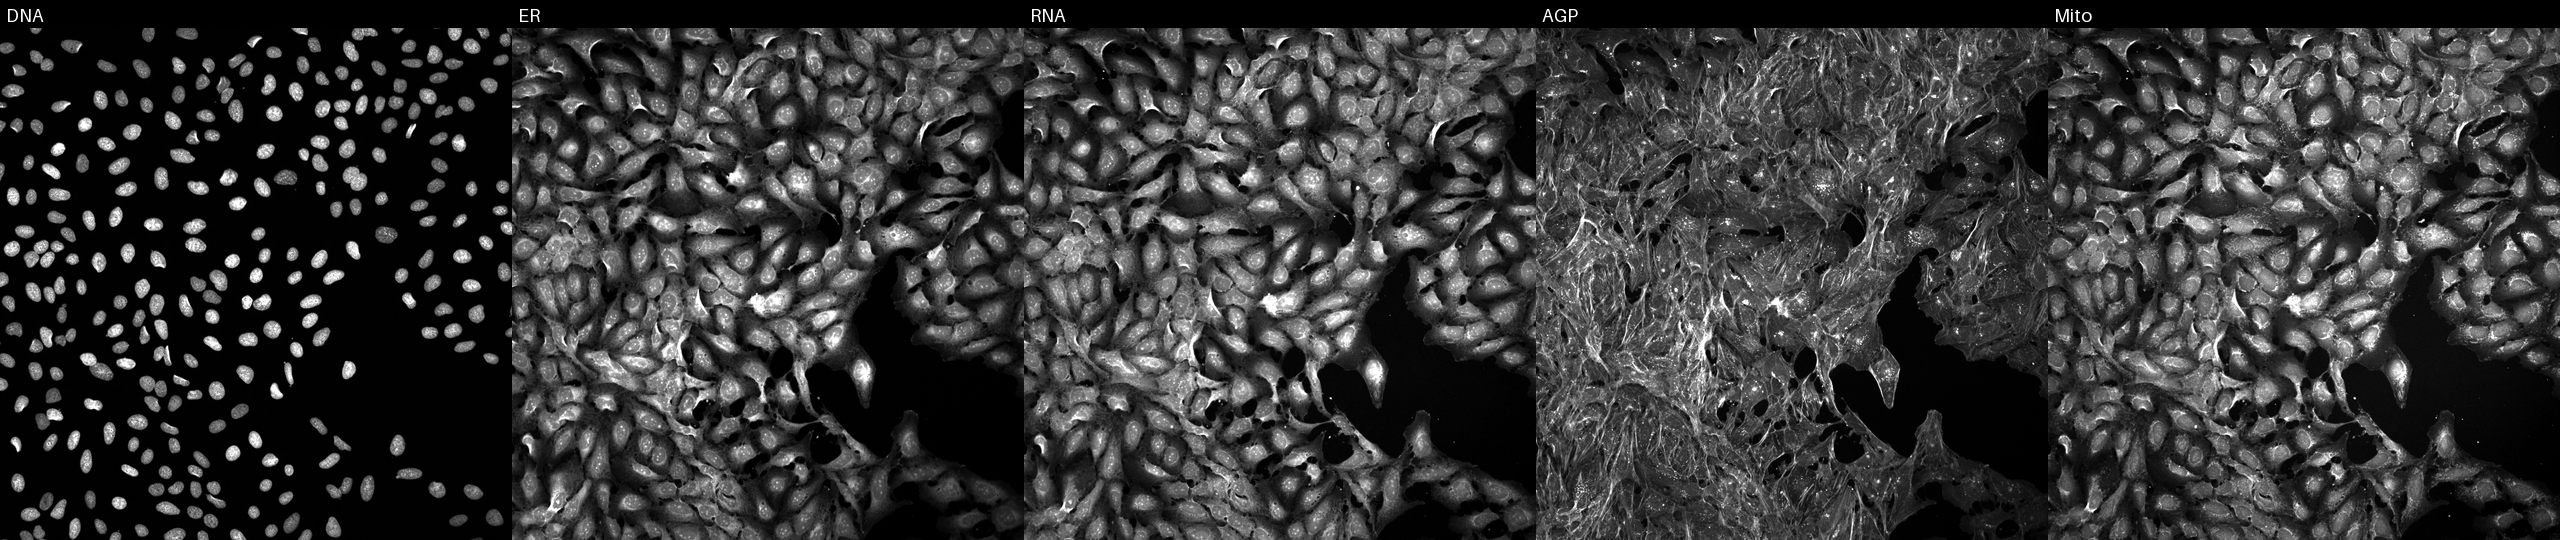
Panels show, left to right, Hoechst 33342, concanavalin A, SYTO 14, phalloidin and WGA, MitoTracker. U2OS osteosarcoma cells treated with FK-866 (positive-control compound) (JUMP id JCP2022_046054). Cell Painting assay, JUMP-CP dataset. Source 5, plate APTJUM105, well H24.